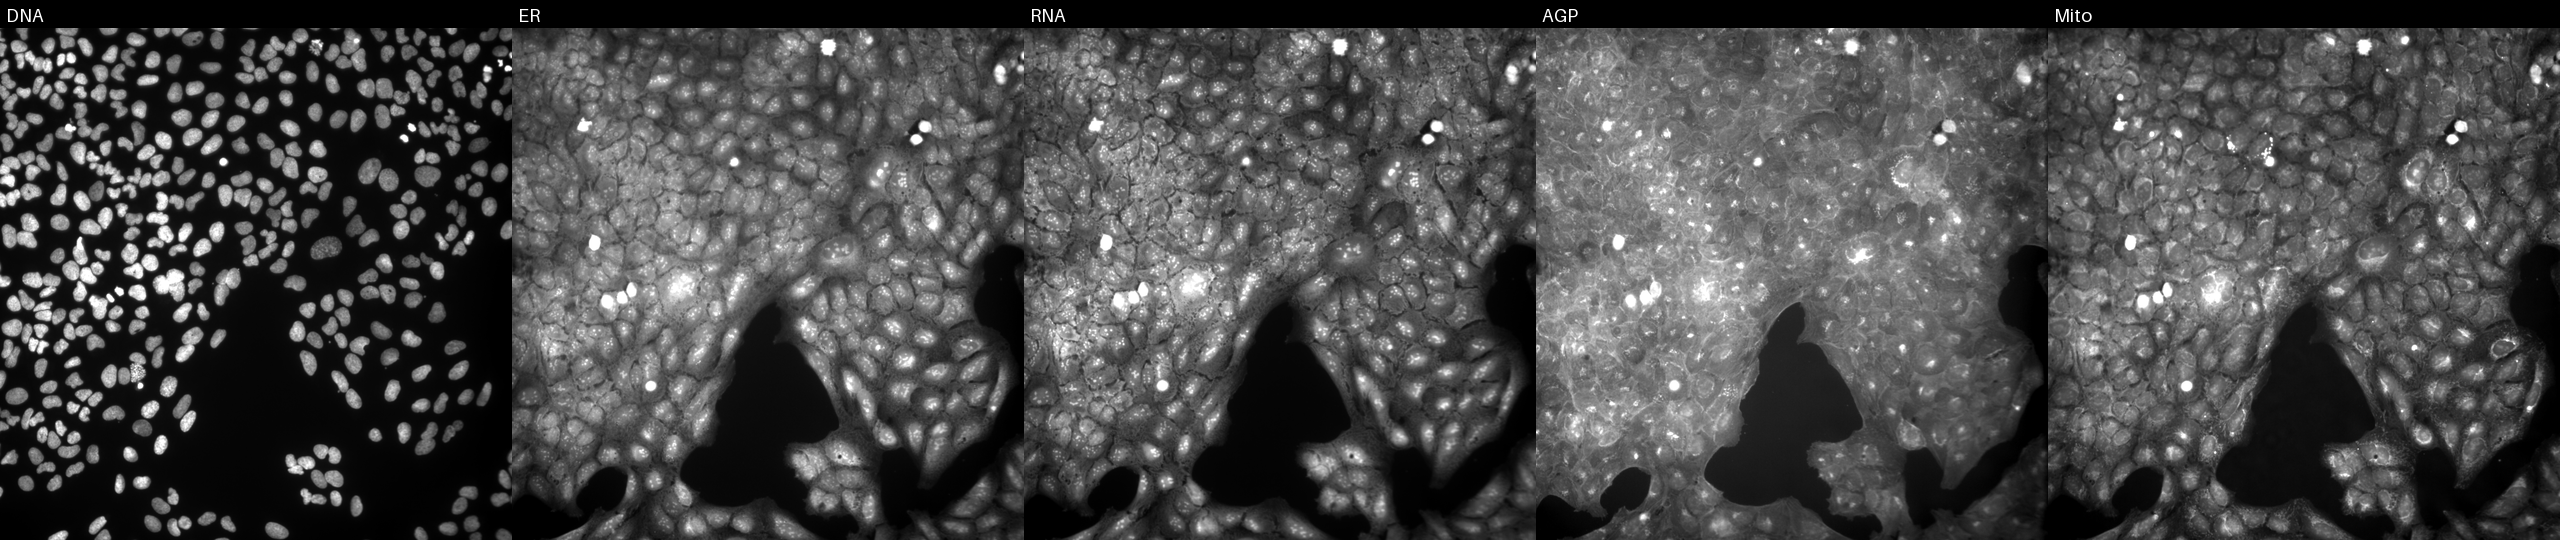
Panels show, left to right, Hoechst 33342, concanavalin A, SYTO 14, phalloidin and WGA, MitoTracker. U2OS osteosarcoma cells treated with a small-molecule compound (JUMP id JCP2022_089374). Cell Painting assay, JUMP-CP dataset.